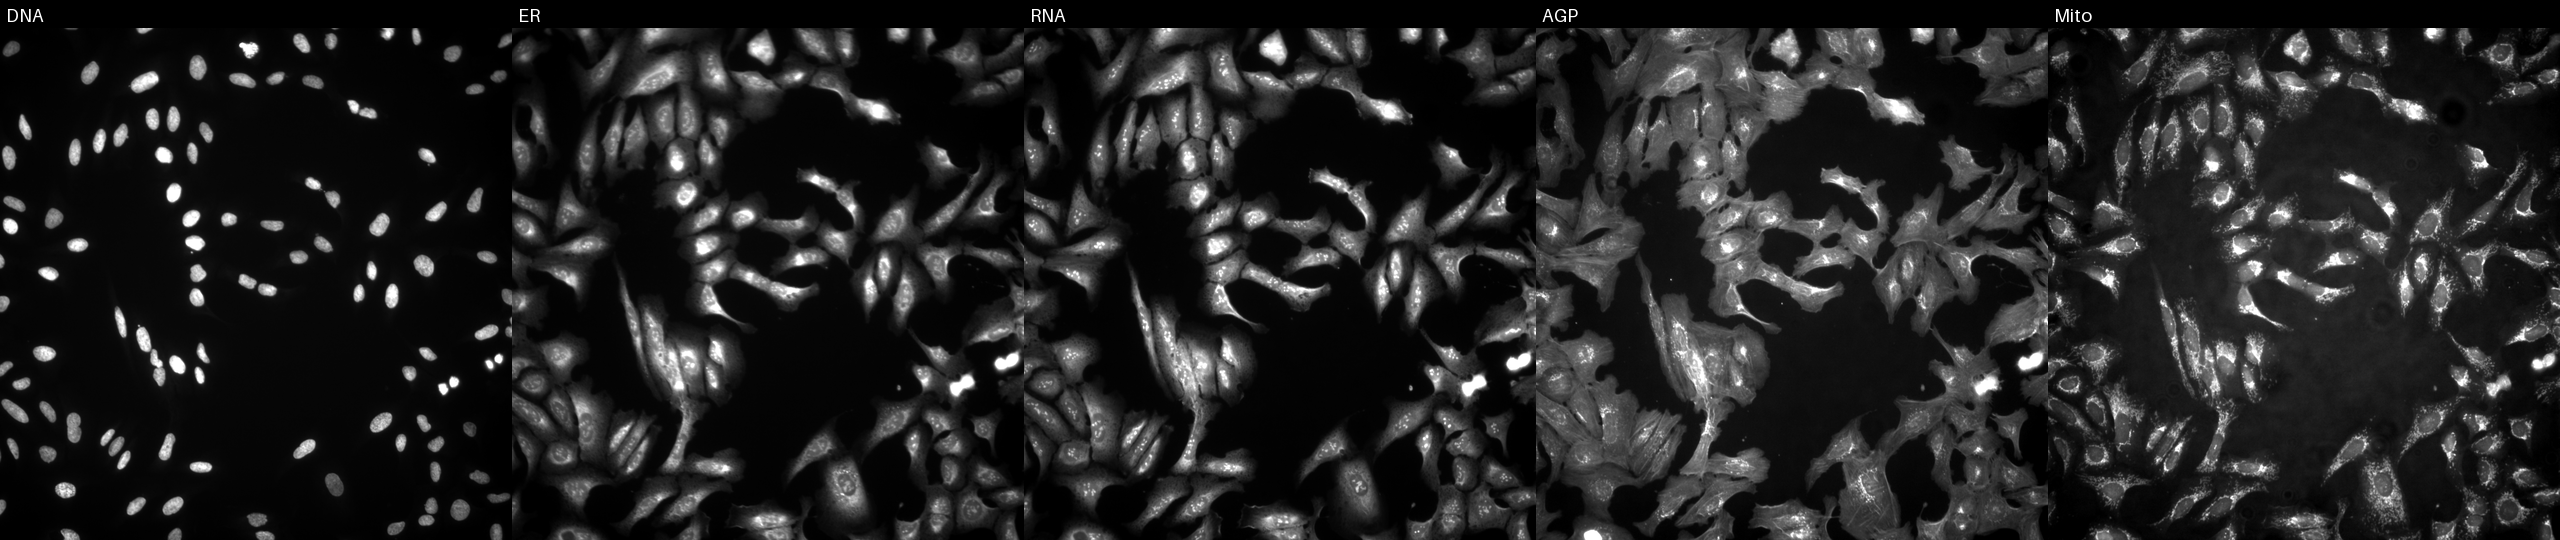
JUMP Cell Painting — ORF plate. U2OS cells with TIA1 overexpressed (ORF). Channels (left→right): DNA (nuclei); ER (endoplasmic reticulum); RNA (nucleoli and cytoplasmic RNA); AGP (actin cytoskeleton, Golgi, and plasma membrane); Mito (mitochondria).